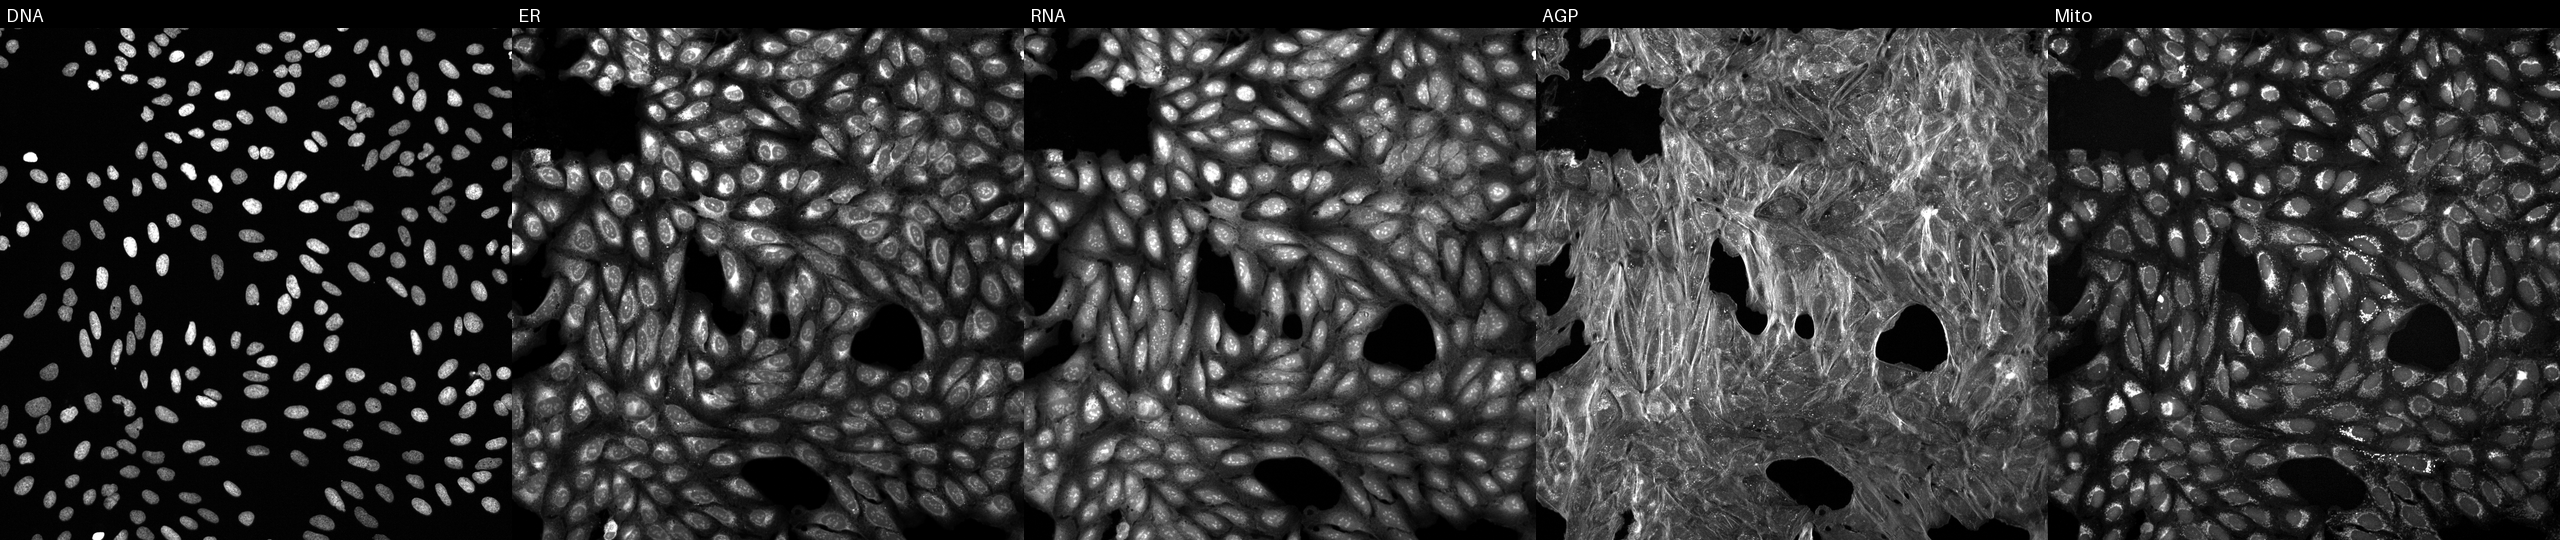
Channels (left→right): DNA (nuclei); ER (endoplasmic reticulum); RNA (nucleoli and cytoplasmic RNA); AGP (actin cytoskeleton, Golgi, and plasma membrane); Mito (mitochondria). U2OS osteosarcoma cells exposed to a small-molecule compound (InChIKey RDOIQAHITMMDAJ-UHFFFAOYSA-N). Cell Painting assay, JUMP-CP dataset.